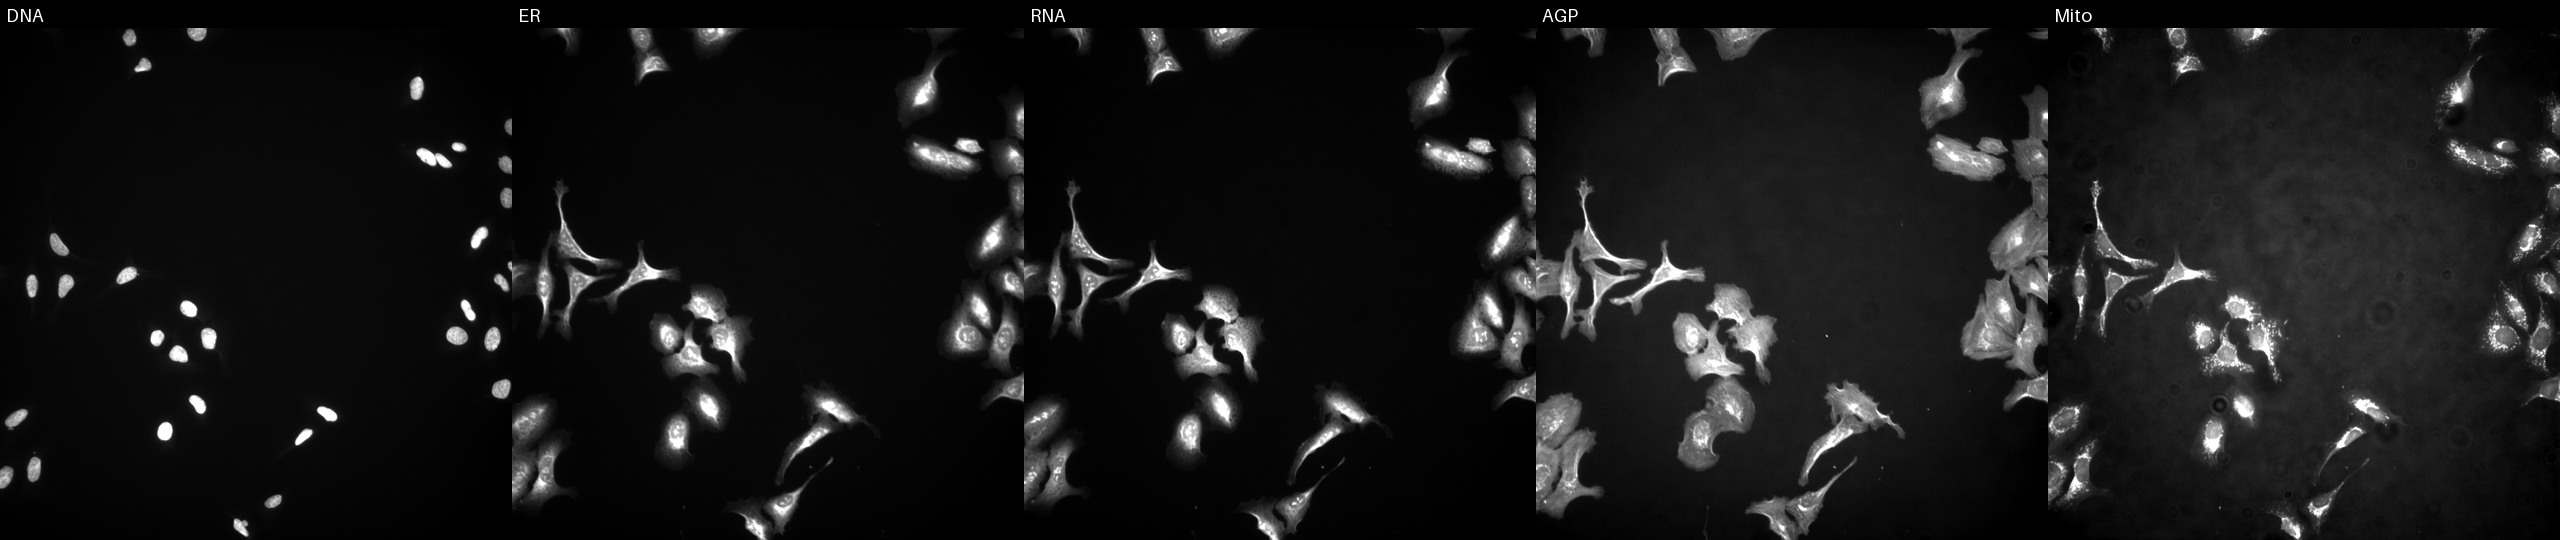
U2OS cells, Cell Painting assay, with COMMD10 overexpressed (ORF) (JUMP id JCP2022_907747). Channels (left→right): DNA (nuclei); ER (endoplasmic reticulum); RNA (nucleoli and cytoplasmic RNA); AGP (actin cytoskeleton, Golgi, and plasma membrane); Mito (mitochondria). Each panel is percentile-stretched 16-bit fluorescence. Source 4, plate BR00123509, well J16.